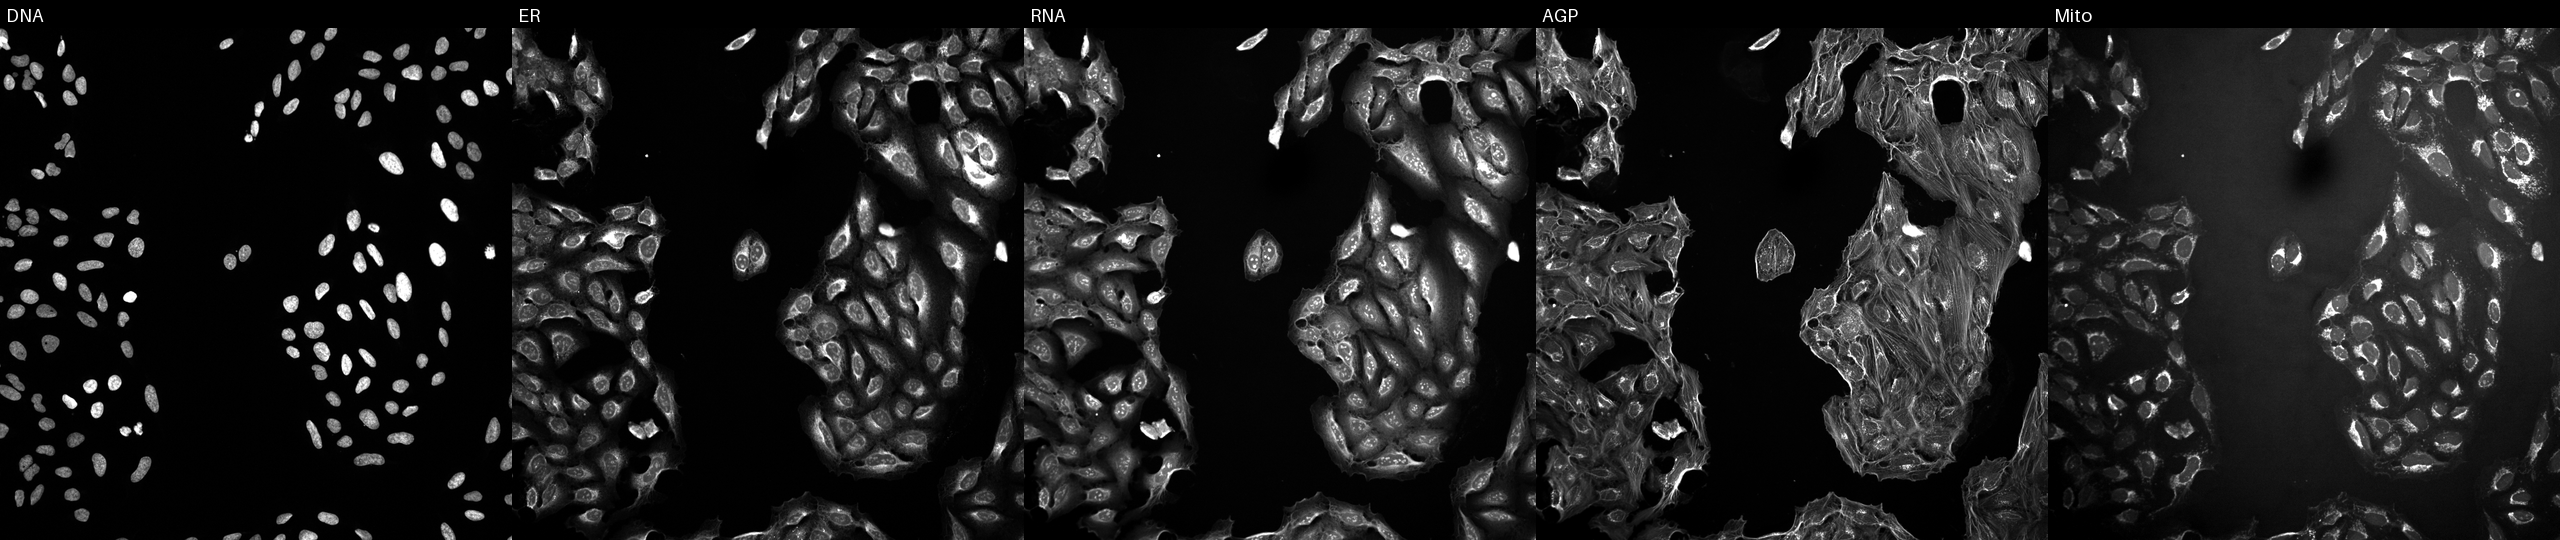
U2OS cells, Cell Painting assay, perturbed with a small-molecule compound [SMILES: Cc1c[nH]c(C(=O)N2CC(c3cccc(O)c3)C3C2C2CCN3CC2)n1] (JUMP id JCP2022_061195). Channels (left→right): DNA, ER, RNA, AGP, and Mito. Each panel is percentile-stretched 16-bit fluorescence.